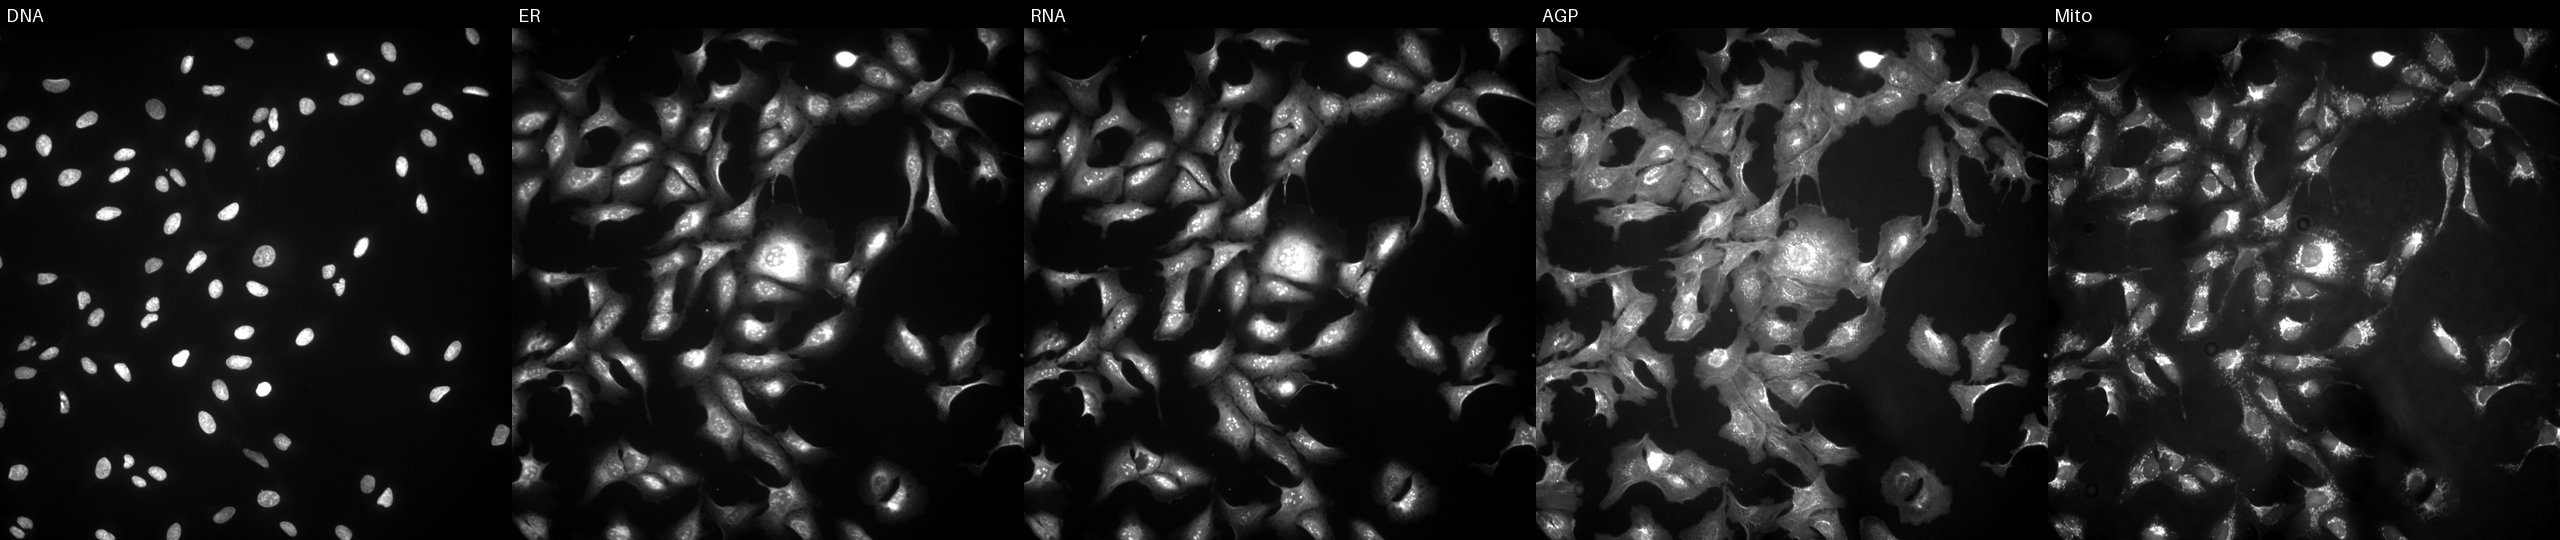
Channels (left→right): Hoechst 33342, concanavalin A, SYTO 14, phalloidin and WGA, MitoTracker. U2OS osteosarcoma cells expressing LacZ (ORF negative control) (JUMP id JCP2022_915131). Cell Painting assay, JUMP-CP dataset.